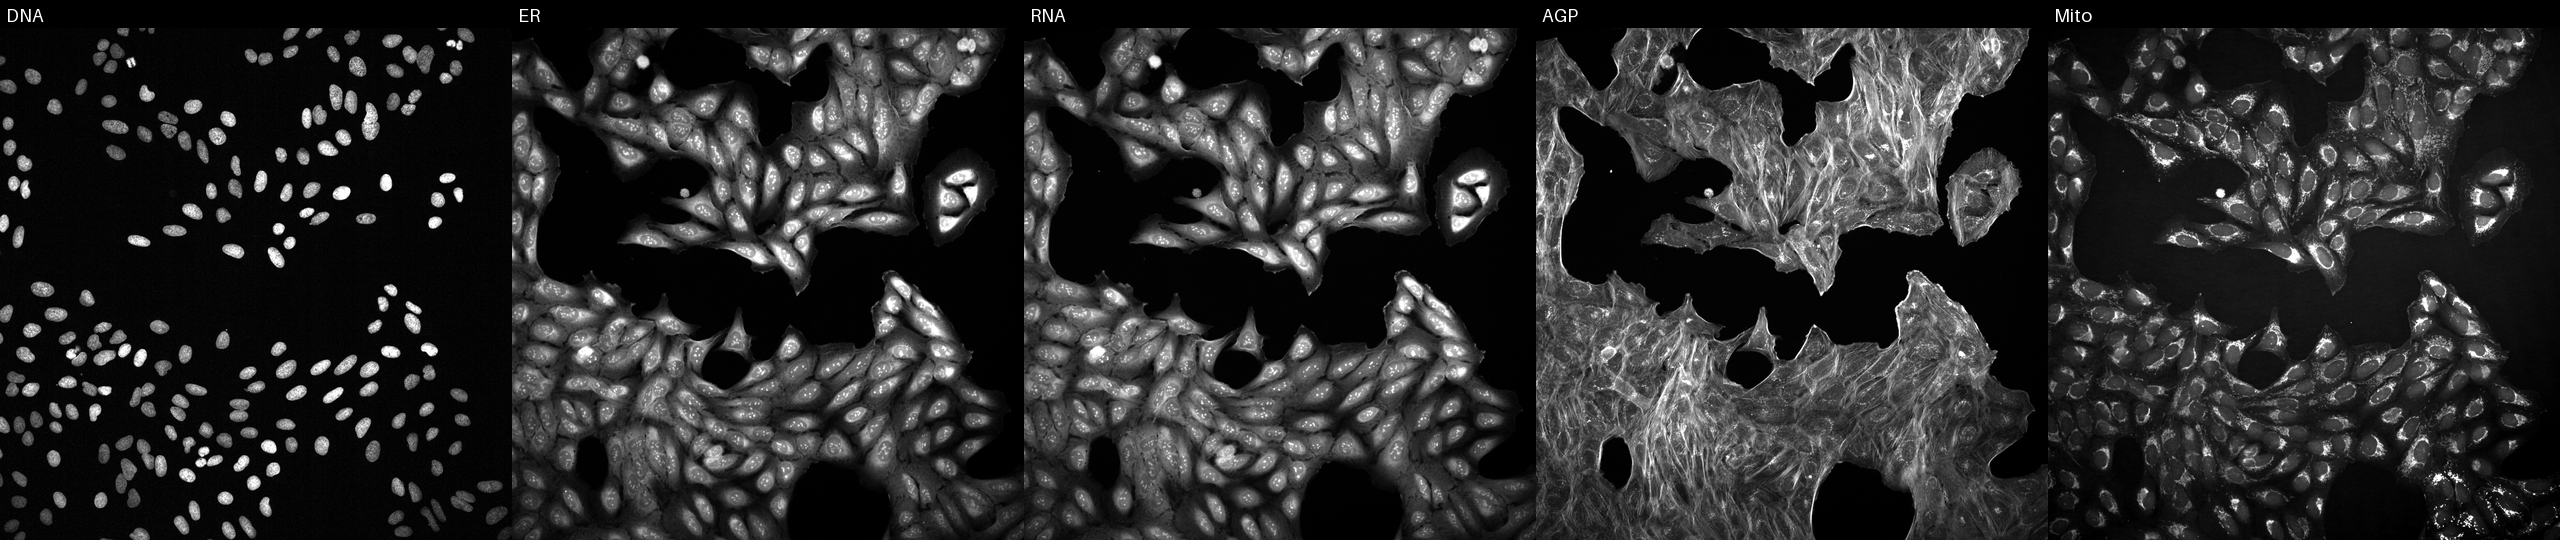
High-content fluorescence microscopy (Cell Painting). Cell line: U2OS. Perturbation: treated with a small-molecule compound [SMILES: O=C(Nc1ccc(COc2ccccc2)cc1)Nc1cccc(C(=O)O)c1] (JUMP id JCP2022_096233). Panels show, left to right, Hoechst 33342, concanavalin A, SYTO 14, phalloidin and WGA, MitoTracker.